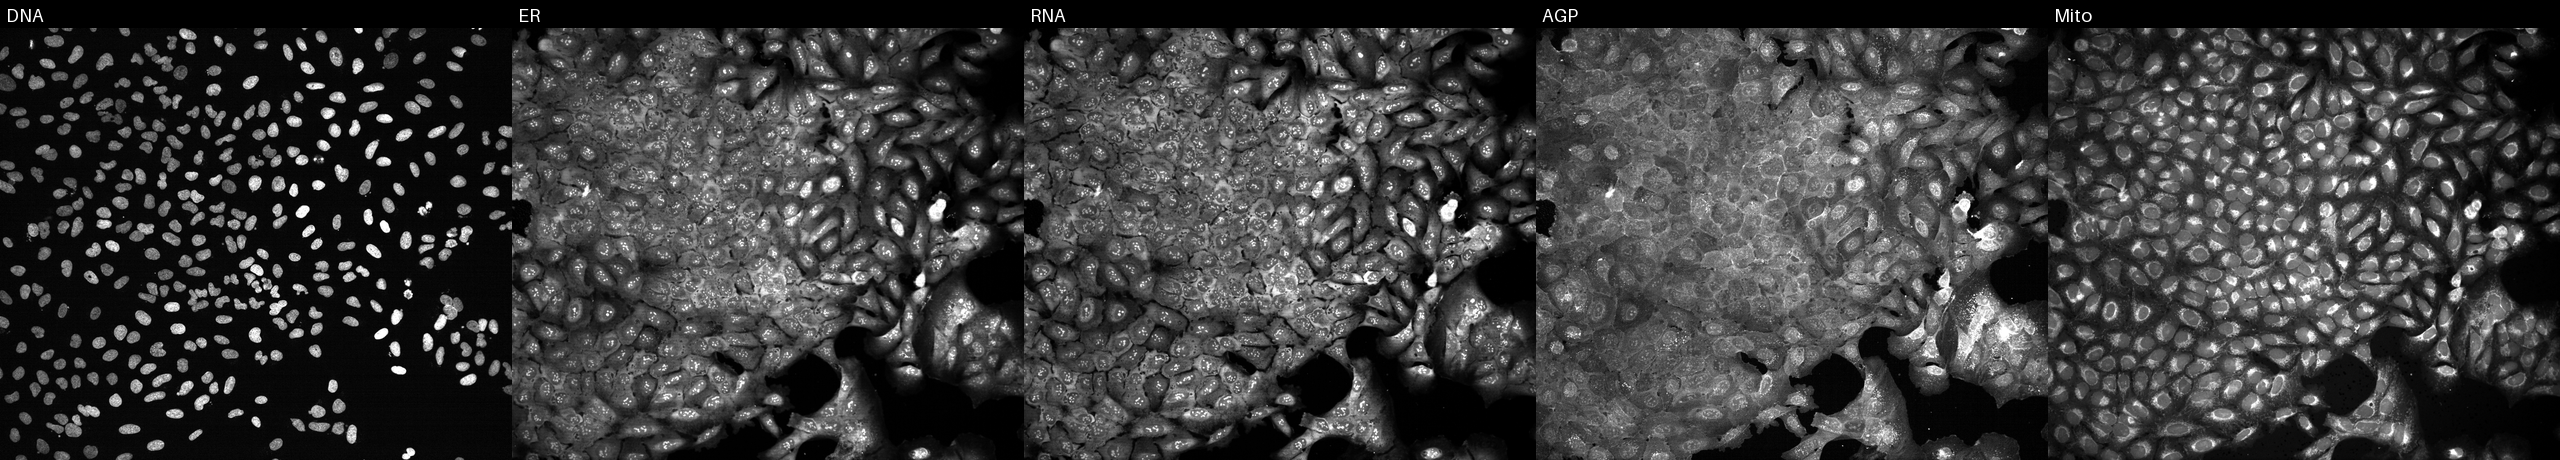
Five-channel Cell Painting image of U2OS cells with LDHAL6B knocked out by CRISPR (JUMP id JCP2022_803799). Channels (left→right): DNA (nuclei); ER (endoplasmic reticulum); RNA (nucleoli and cytoplasmic RNA); AGP (actin cytoskeleton, Golgi, and plasma membrane); Mito (mitochondria). Source 13, plate CP-CC9-R5-01, well B06.